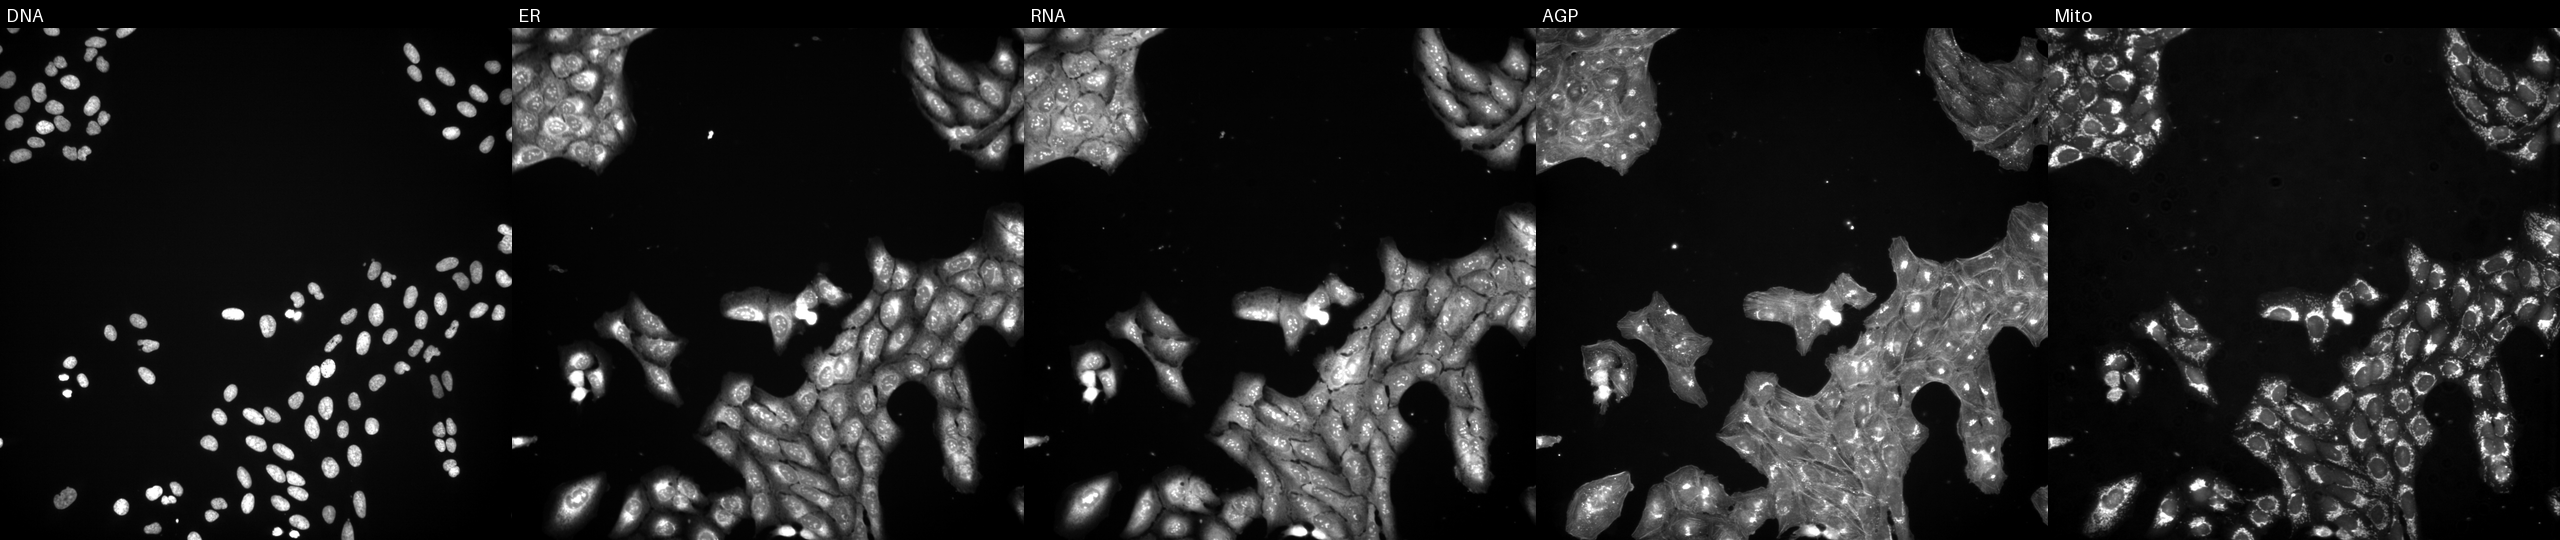
This image strip shows the five Cell Painting channels for a single field of U2OS cells exposed to a small-molecule compound. The five panels, left to right, show DNA, ER, RNA, AGP, and Mito.